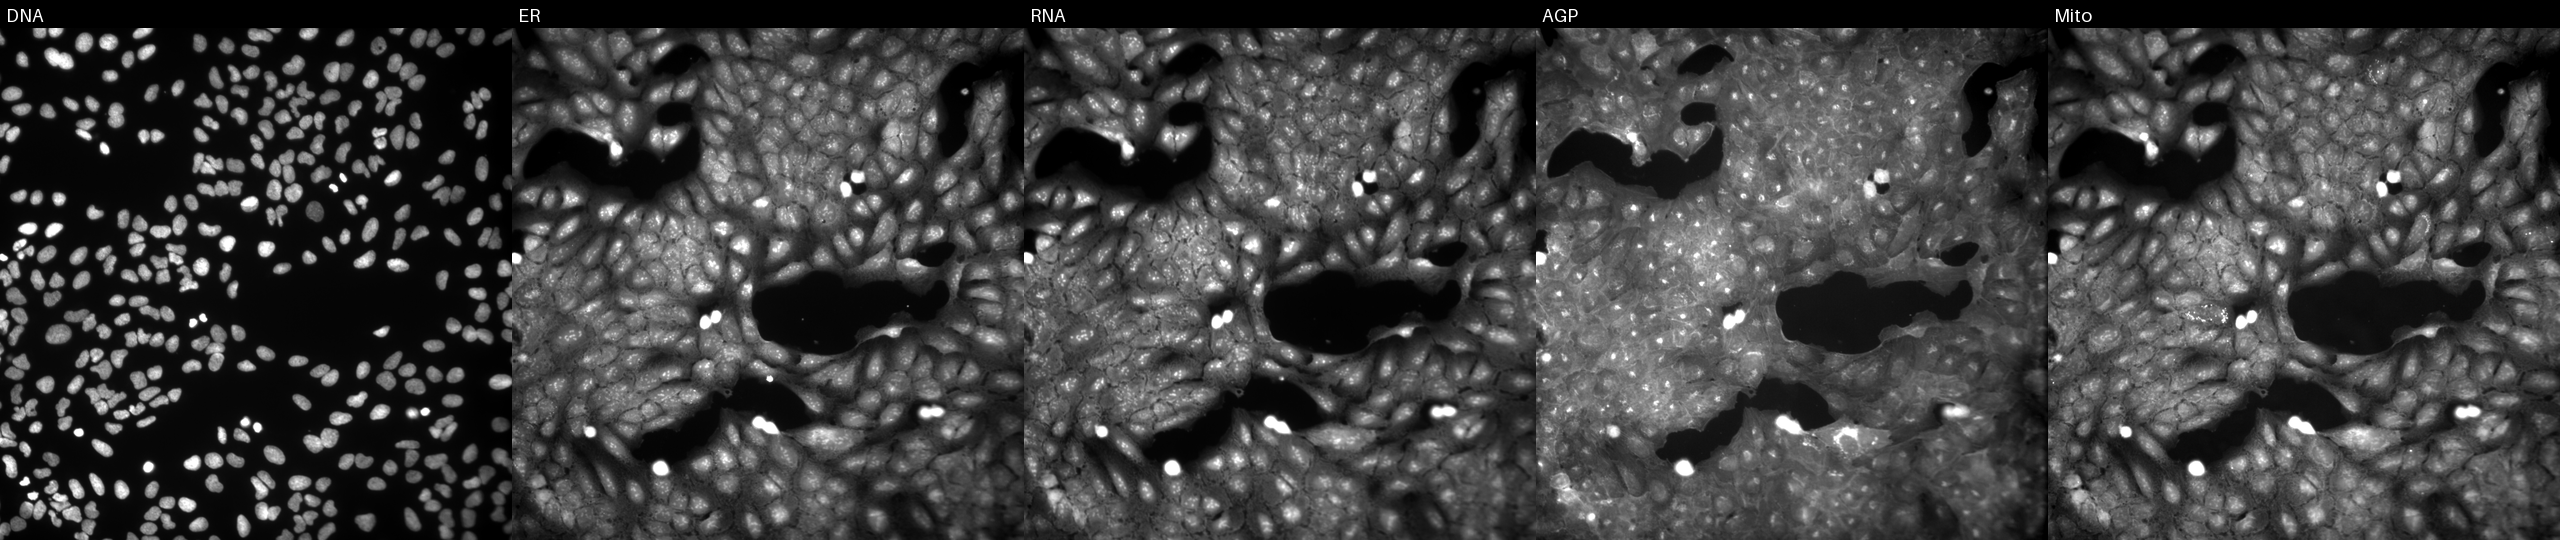
JUMP Cell Painting — COMPOUND plate. U2OS cells treated with a small-molecule compound (InChIKey FSYNNNKSXPSBQQ-UHFFFAOYSA-N) [SMILES: COC(=O)c1ccccc1NC(=O)c1cc([N+](=O)[O-])nn1Cc1ccccc1] (JUMP id JCP2022_022740). Panels show, left to right, DNA, ER, RNA, AGP, and Mito.